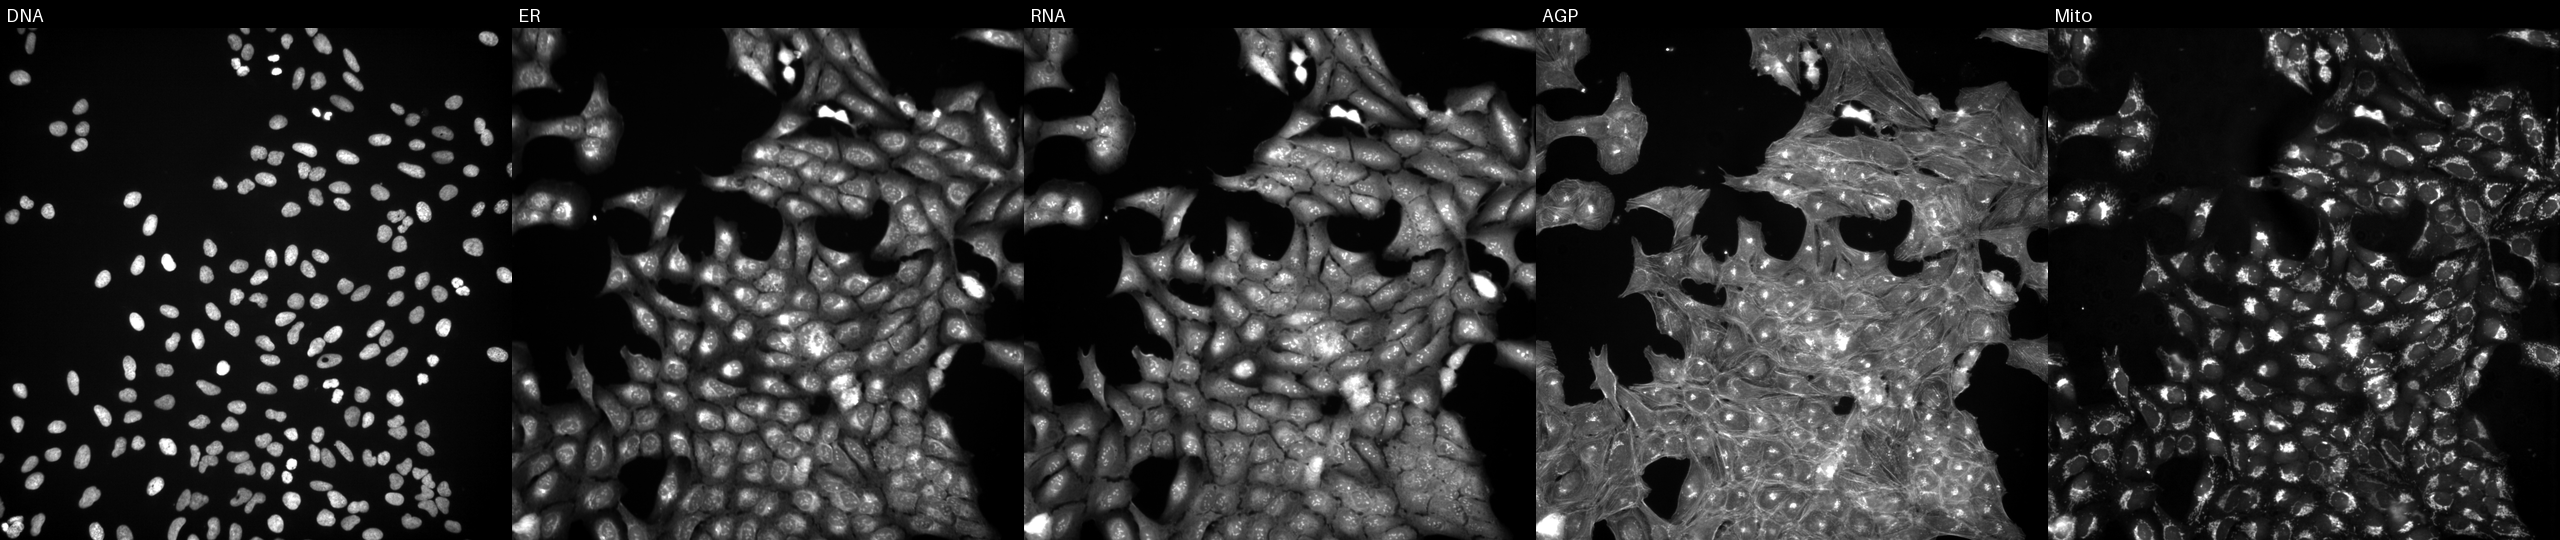
U2OS cells, Cell Painting assay, treated with DMSO vehicle only (negative control). The five panels, left to right, show Hoechst 33342, concanavalin A, SYTO 14, phalloidin and WGA, MitoTracker. Each panel is percentile-stretched 16-bit fluorescence.